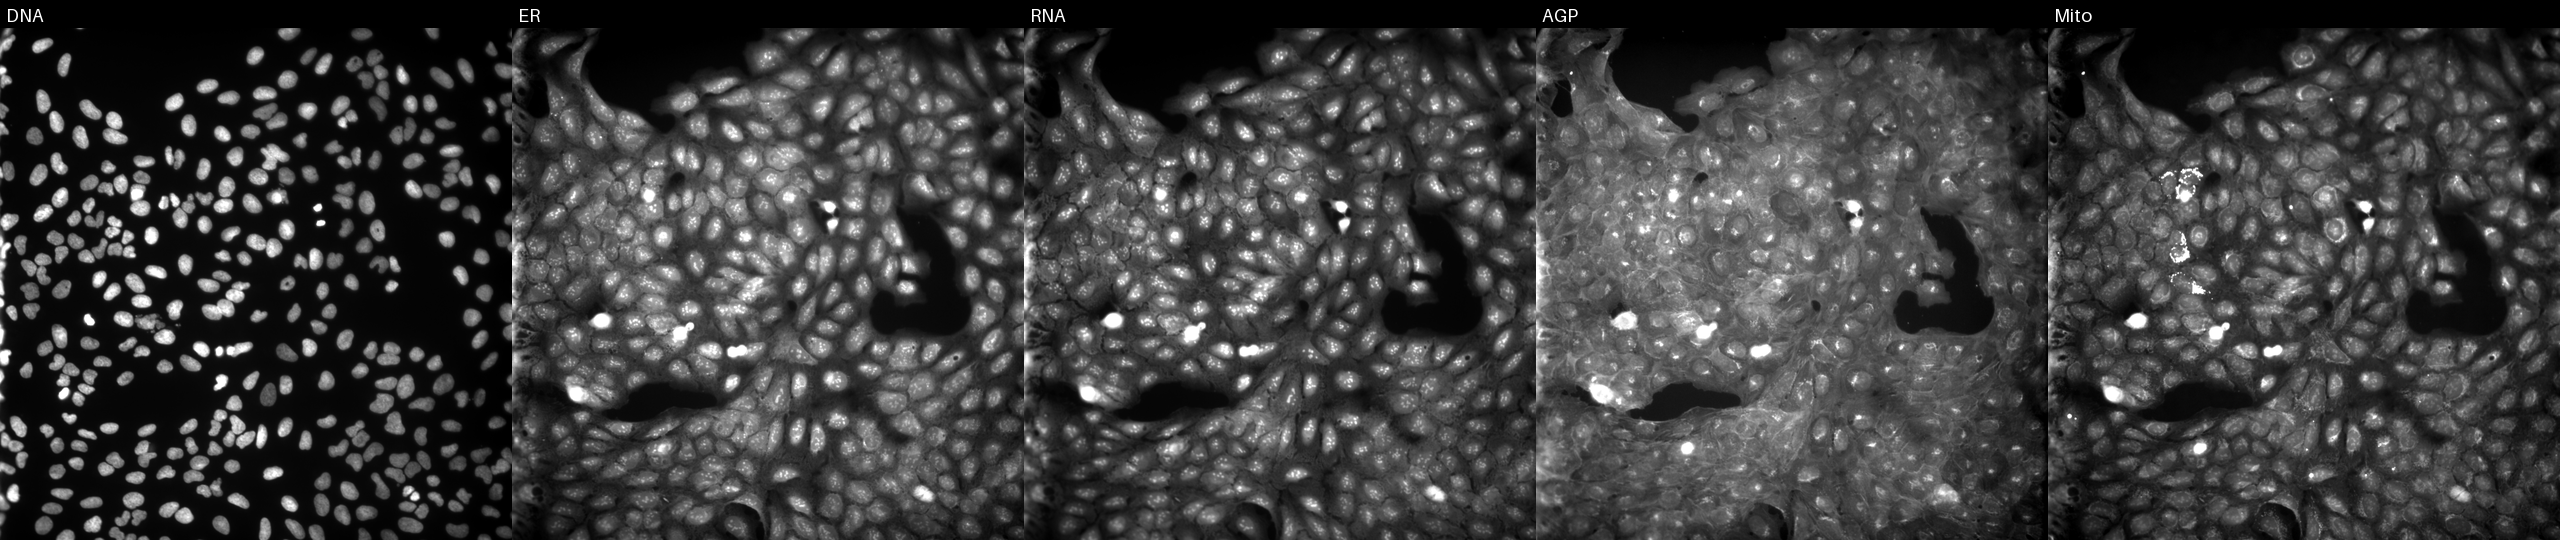
High-content fluorescence microscopy (Cell Painting). Cell line: U2OS. Perturbation: perturbed with a small-molecule compound (InChIKey DTPLBMZQZYRCFA-UHFFFAOYSA-N). From left to right: DNA (nuclei); ER (endoplasmic reticulum); RNA (nucleoli and cytoplasmic RNA); AGP (actin cytoskeleton, Golgi, and plasma membrane); Mito (mitochondria).